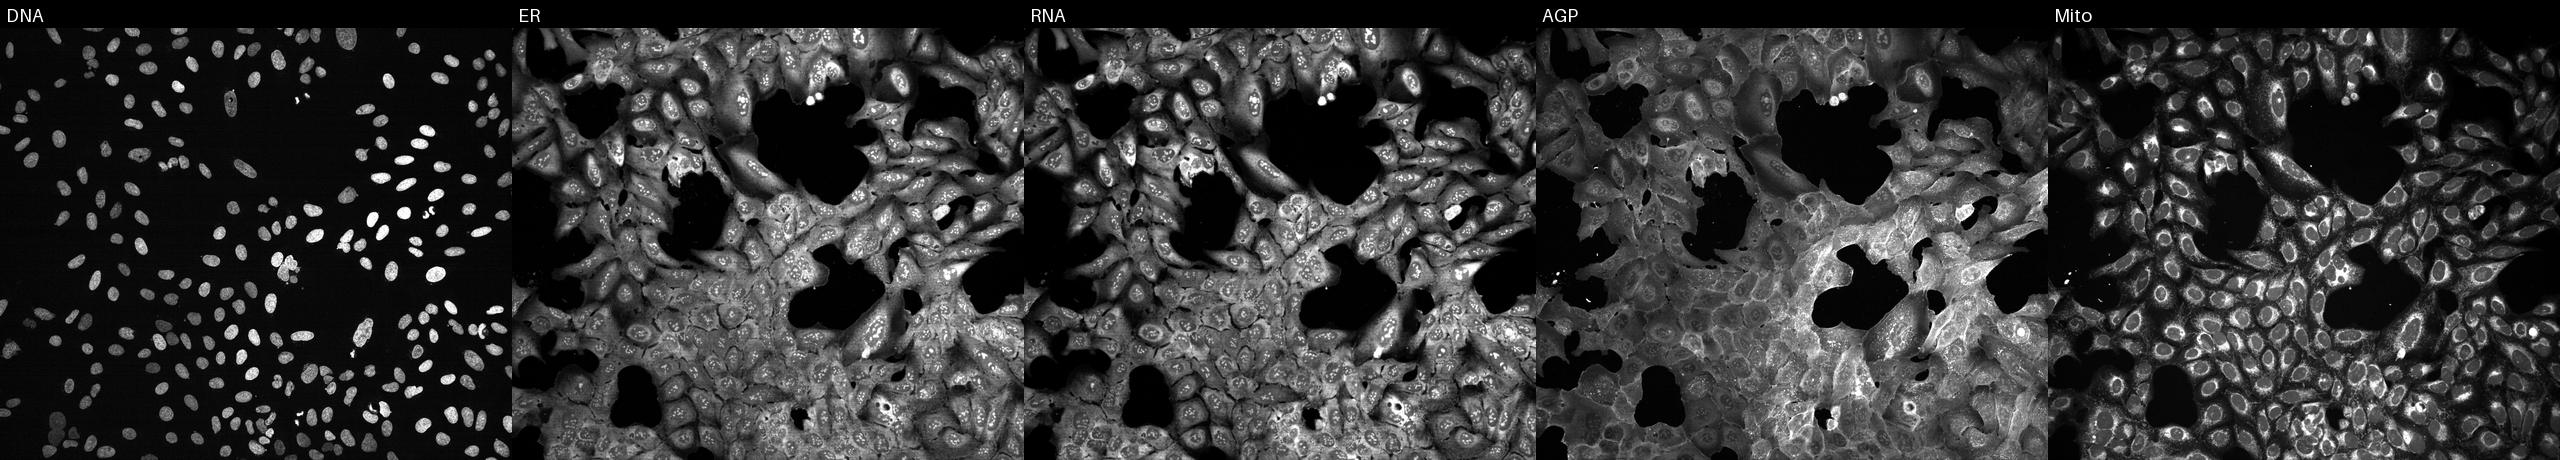
High-content fluorescence microscopy (Cell Painting). Cell line: U2OS. Perturbation: CRISPR-edited to disrupt BACE2. The five panels, left to right, show DNA (nuclei); ER (endoplasmic reticulum); RNA (nucleoli and cytoplasmic RNA); AGP (actin cytoskeleton, Golgi, and plasma membrane); Mito (mitochondria). Source 13, plate CP-CC9-R6-19, well A14.